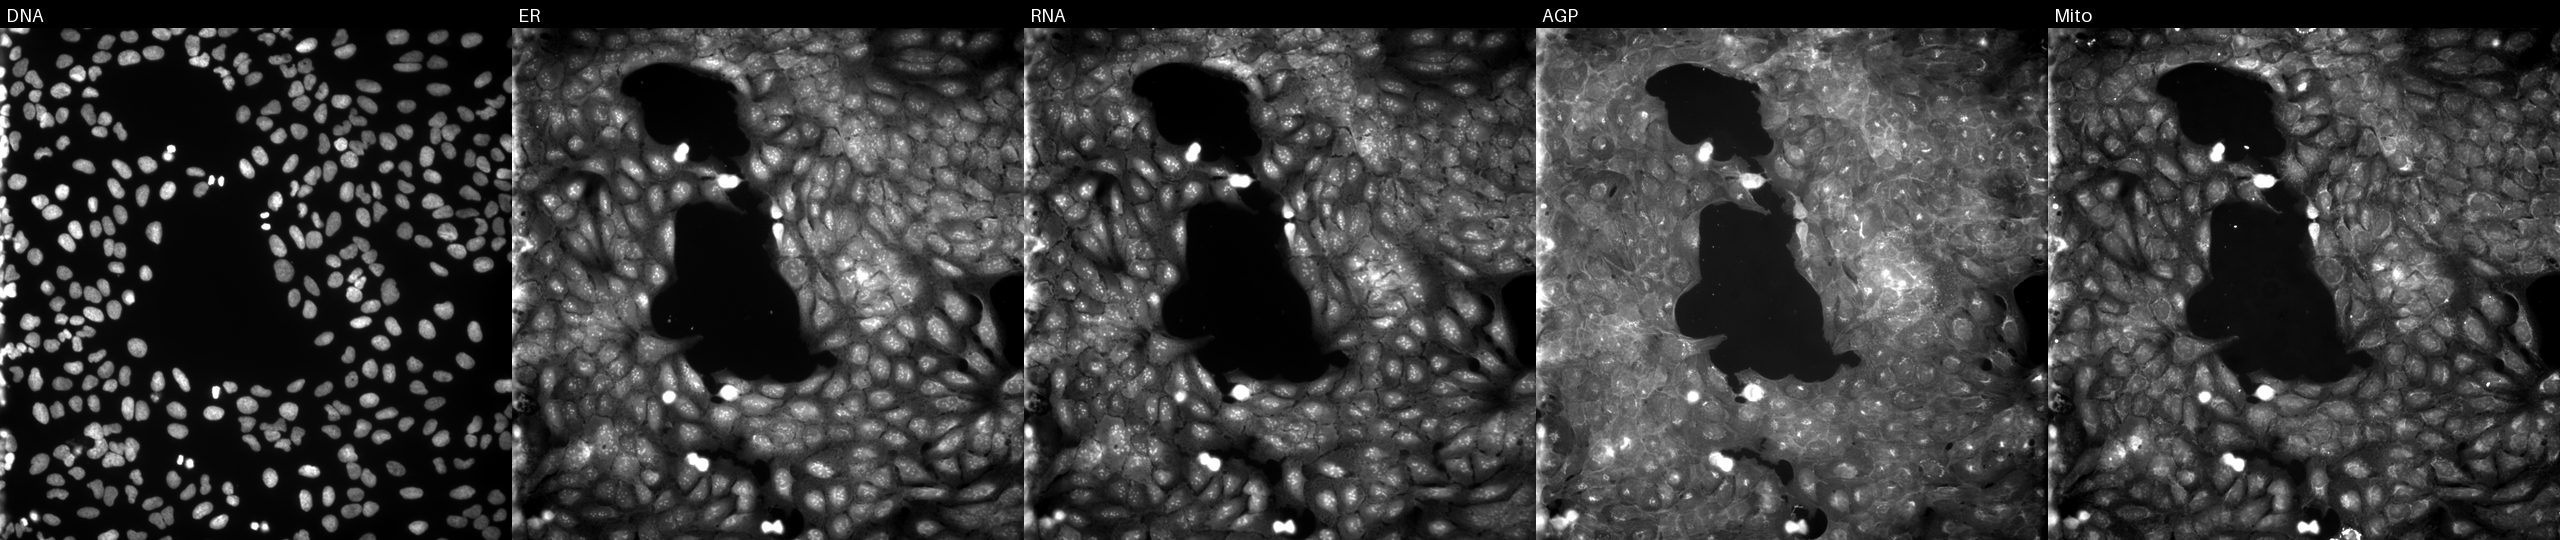
High-content fluorescence microscopy (Cell Painting). Cell line: U2OS. Perturbation: treated with a small-molecule compound (InChIKey FMLOSRXWOQMQDQ-UHFFFAOYSA-N) [SMILES: S=C(c1ccc2c(c1)OCO2)N1CCOCC1] (JUMP id JCP2022_021588). From left to right: DNA, ER, RNA, AGP, and Mito.